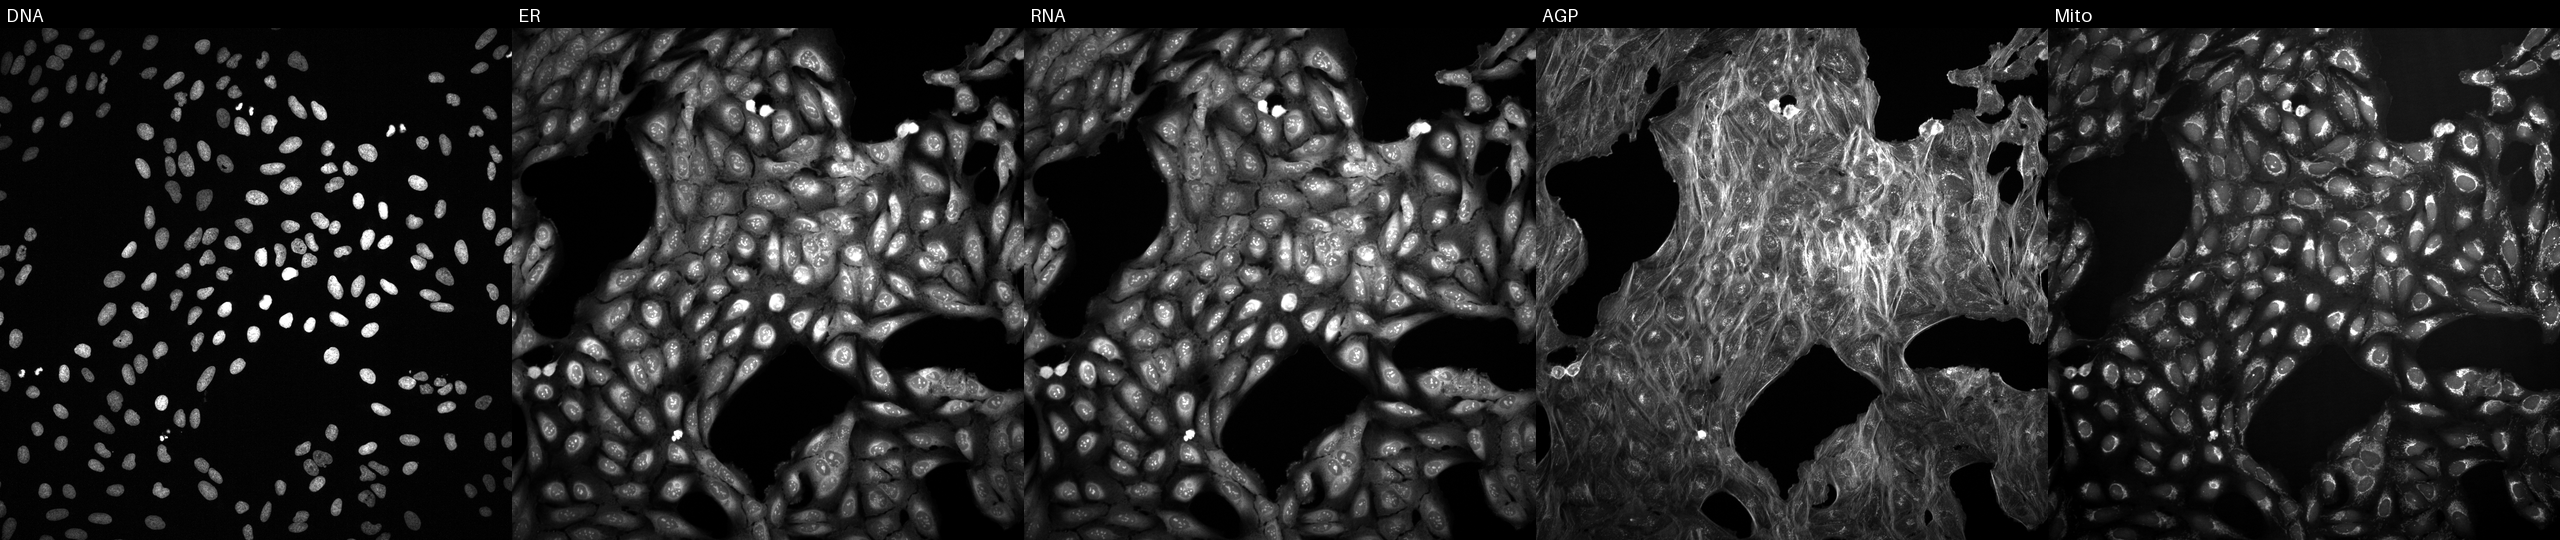
JUMP Cell Painting — TARGET2 plate. U2OS cells exposed to a small-molecule compound (InChIKey JBIMVDZLSHOPLA-UHFFFAOYSA-N). From left to right: DNA (nuclei); ER (endoplasmic reticulum); RNA (nucleoli and cytoplasmic RNA); AGP (actin cytoskeleton, Golgi, and plasma membrane); Mito (mitochondria). Source 2, plate 1053597936, well I22.